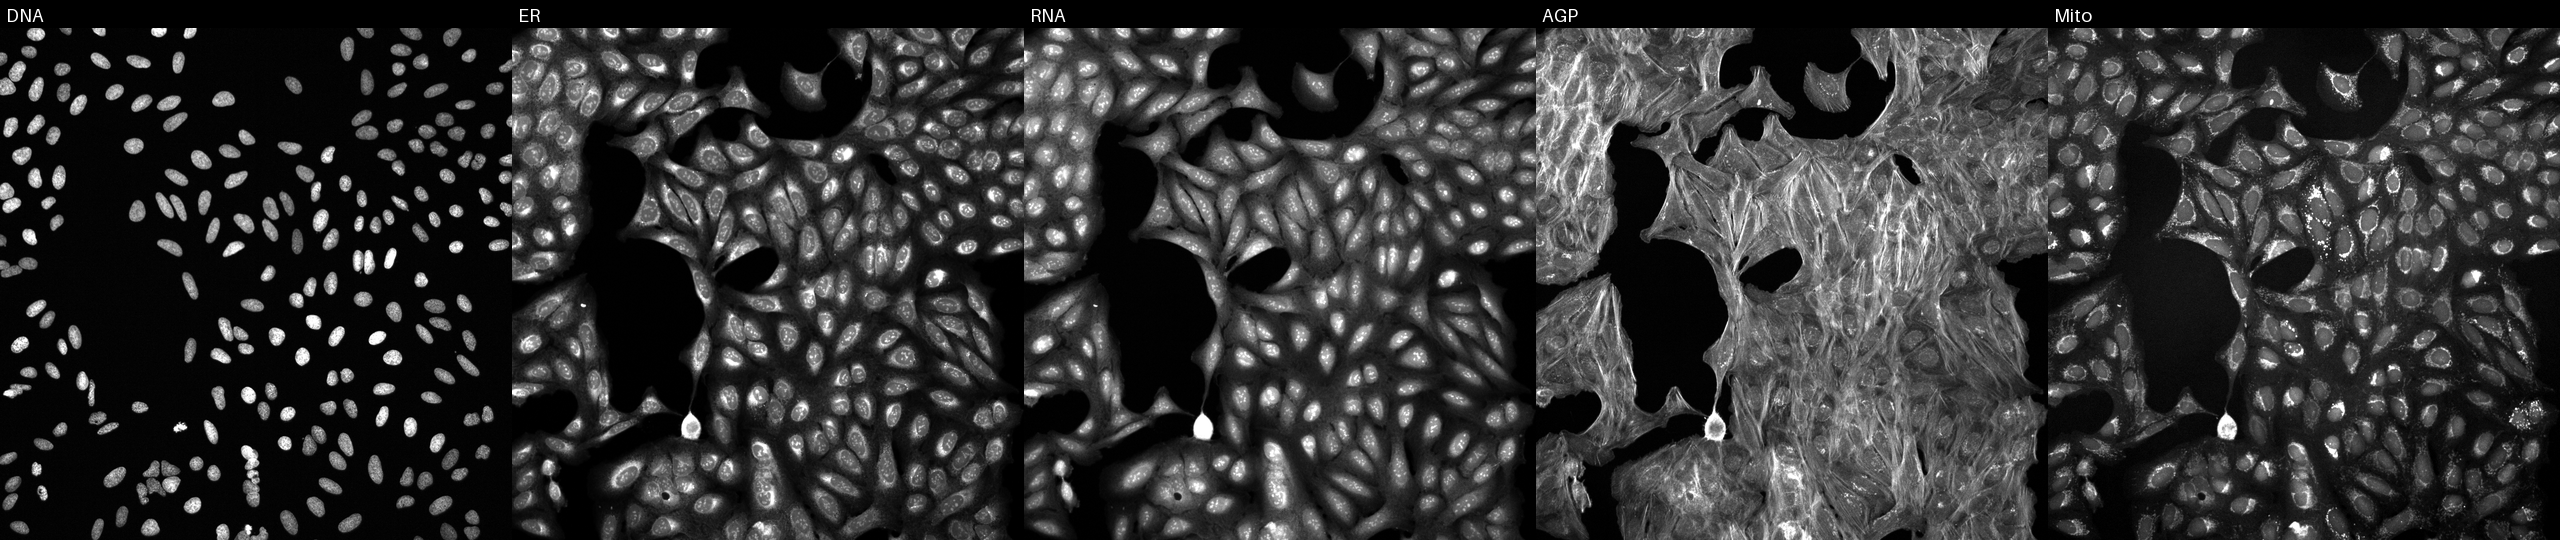
The five panels, left to right, show DNA, ER, RNA, AGP, and Mito. U2OS osteosarcoma cells perturbed with a small-molecule compound [SMILES: COC(=O)C1=C(C#N)N=C(C)C(C(=O)OC(C)C)C1c1cccc([N+](=O)[O-])c1]. Cell Painting assay, JUMP-CP dataset.